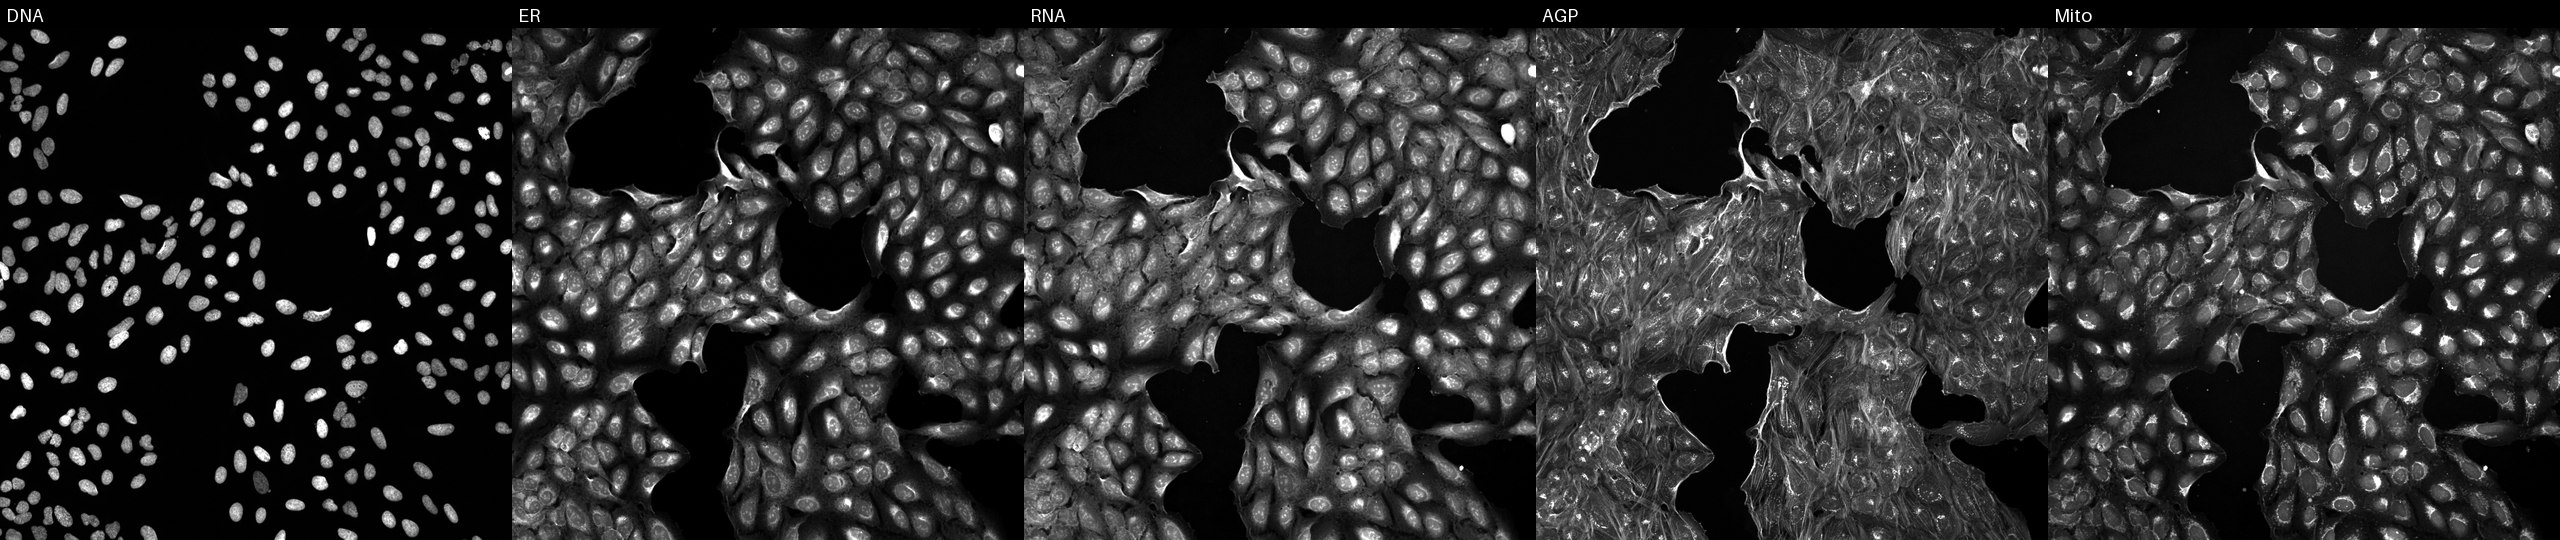
Panels show, left to right, Hoechst 33342, concanavalin A, SYTO 14, phalloidin and WGA, MitoTracker. U2OS osteosarcoma cells exposed to DMSO alone as a negative control (JUMP id JCP2022_033924). Cell Painting assay, JUMP-CP dataset. Source 5, plate ACPJUM032, well I10.